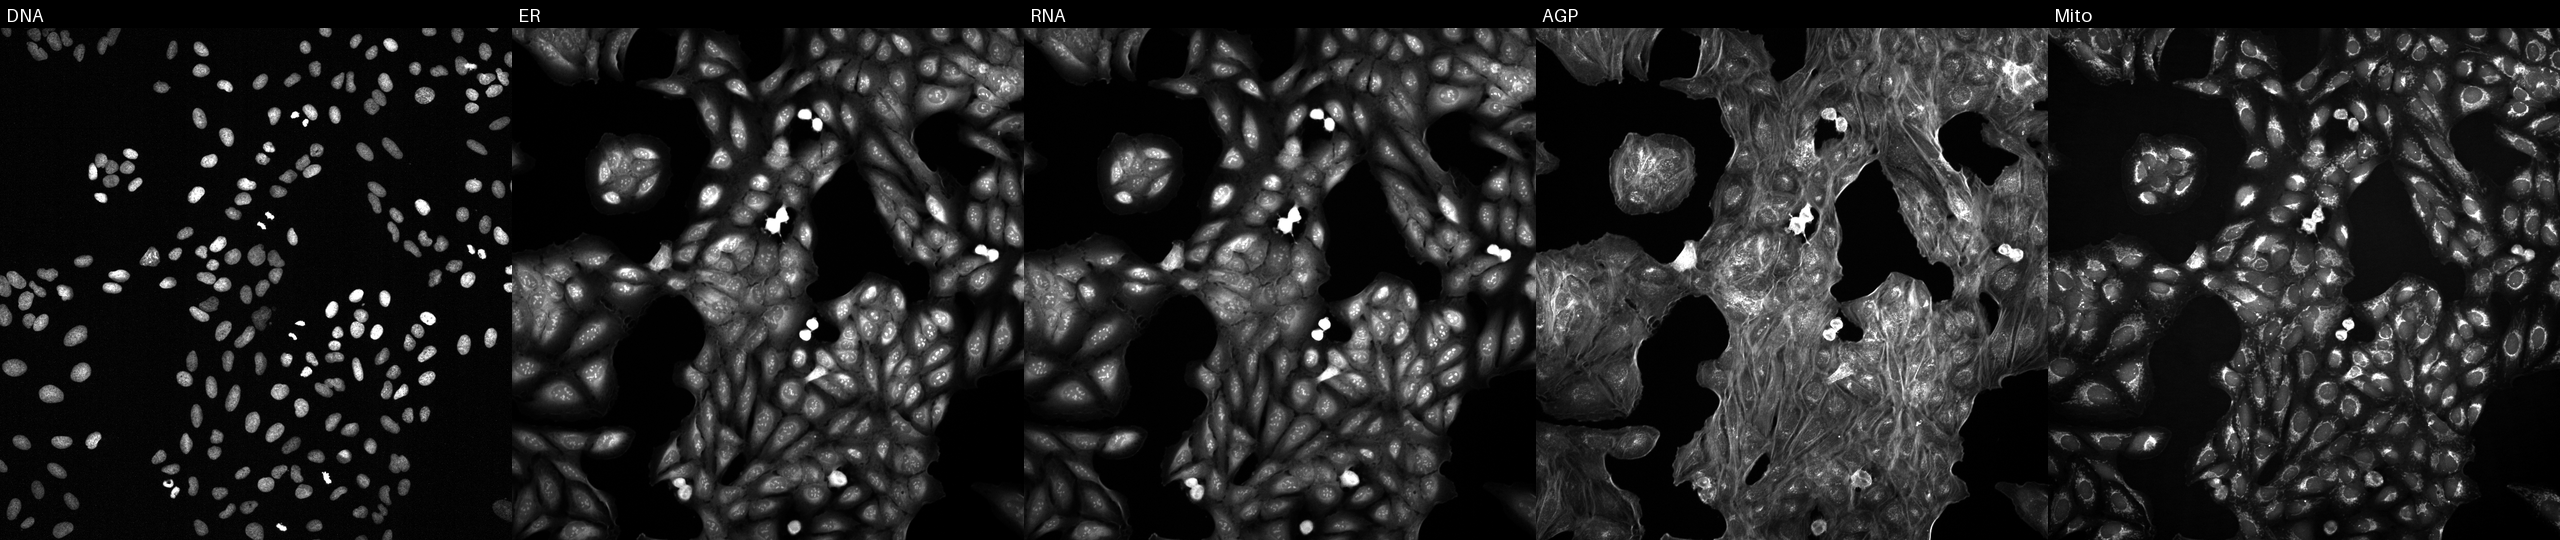
U2OS cells, Cell Painting assay, with an unidentified perturbation (not annotated in JUMP metadata). Channels (left→right): DNA, ER, RNA, AGP, and Mito. Each panel is percentile-stretched 16-bit fluorescence.